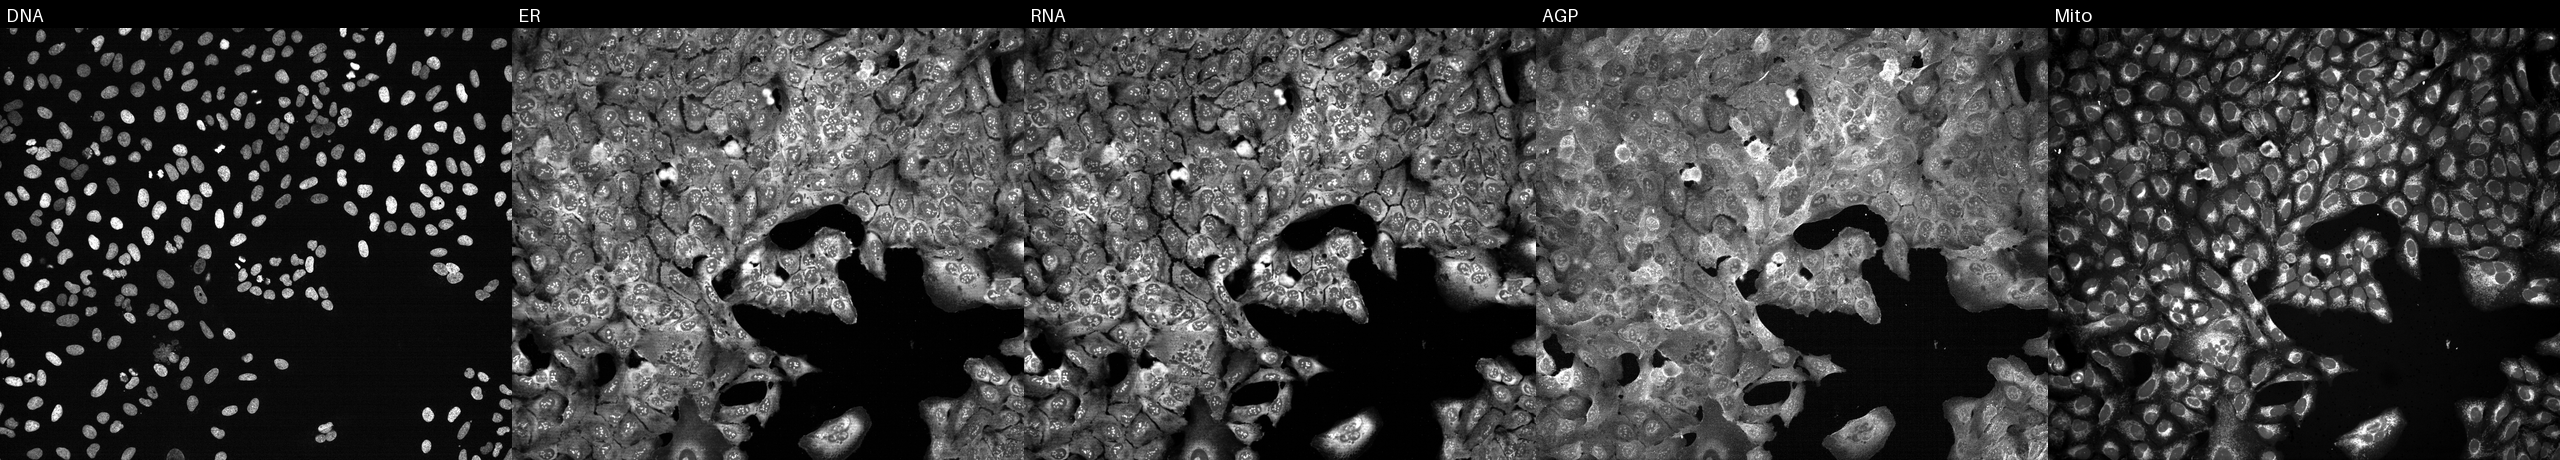
U2OS cells, Cell Painting assay, following CRISPR knockout of ARF3 (JUMP id JCP2022_800553). From left to right: DNA, ER, RNA, AGP, and Mito. Each panel is percentile-stretched 16-bit fluorescence. Source 13, plate CP-CC9-R2-02, well J11.